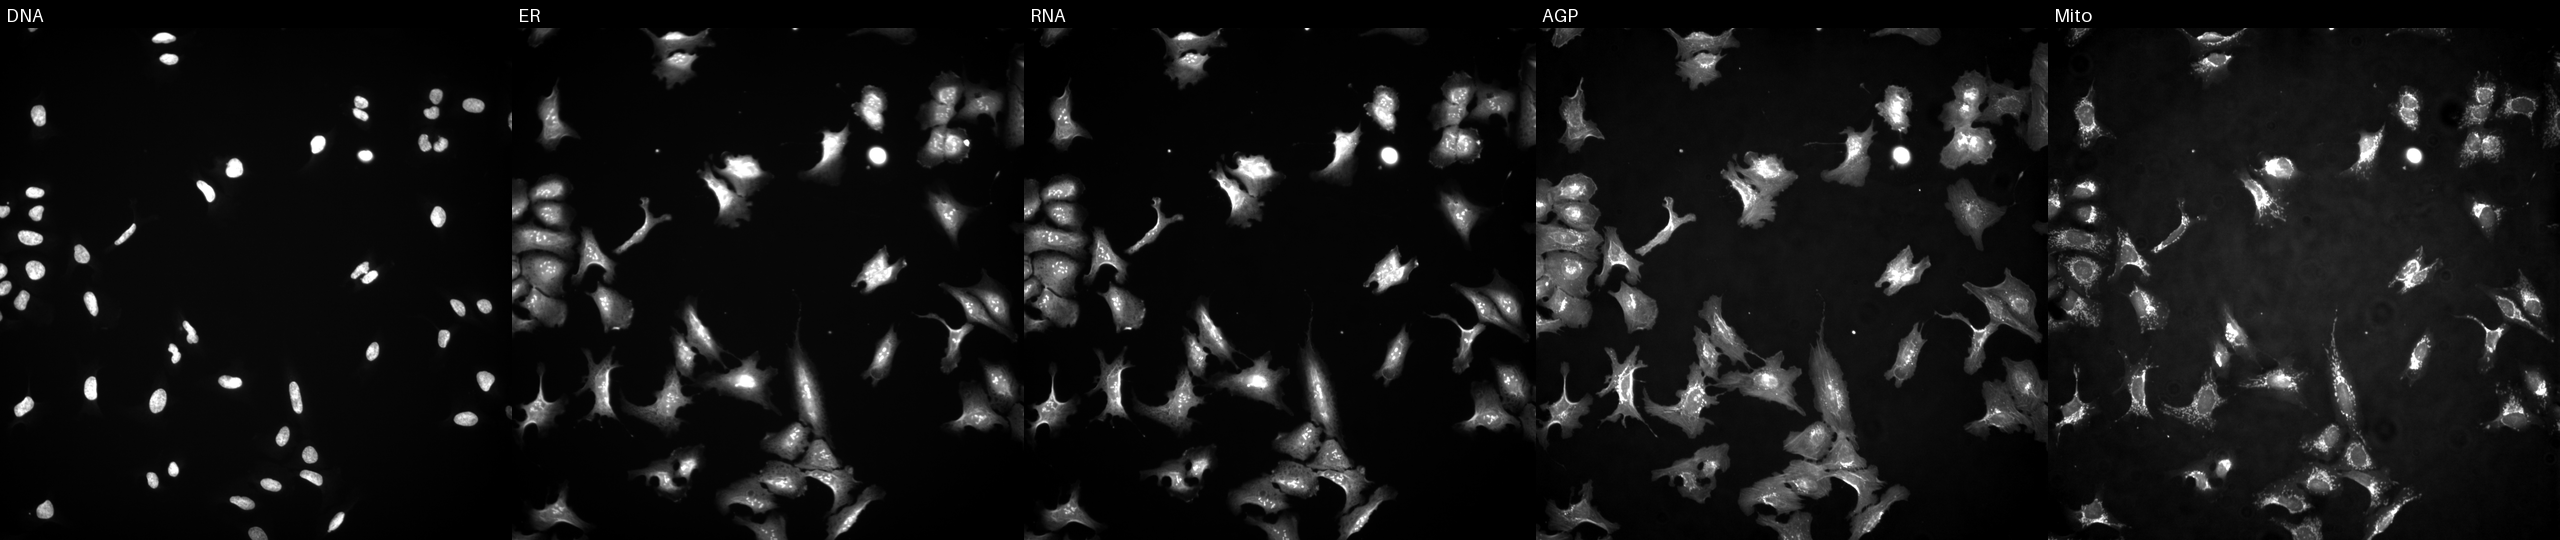
JUMP Cell Painting — ORF plate. U2OS cells transduced with an ORF construct for MLXIP. Panels show, left to right, DNA (nuclei); ER (endoplasmic reticulum); RNA (nucleoli and cytoplasmic RNA); AGP (actin cytoskeleton, Golgi, and plasma membrane); Mito (mitochondria). Source 4, plate BR00117035, well F02.